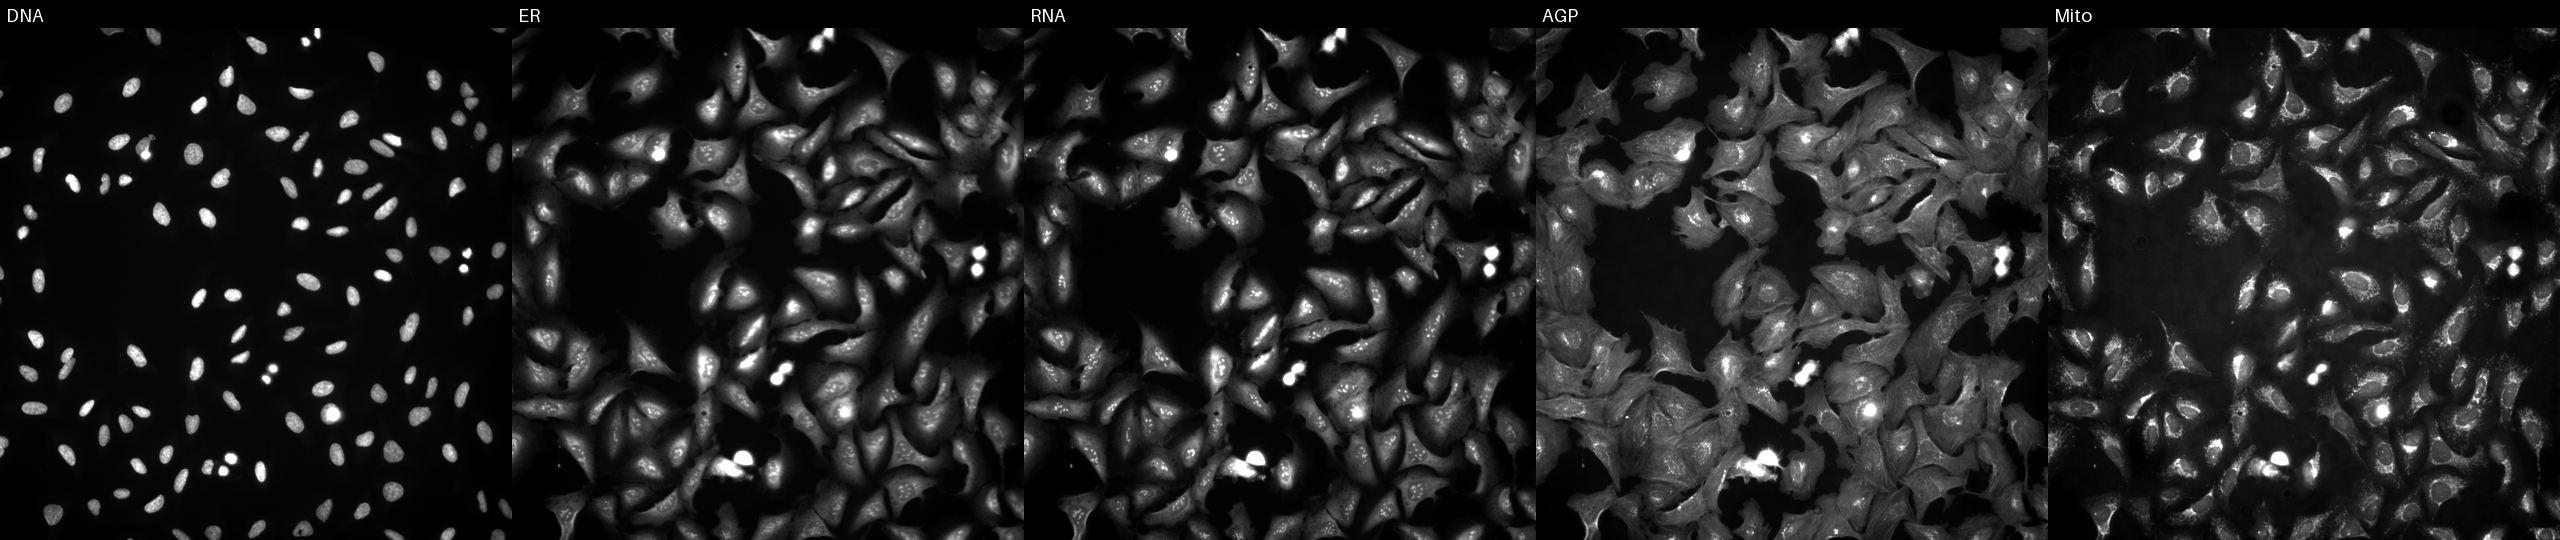
This image strip shows the five Cell Painting channels for a single field of U2OS cells transduced with an ORF construct for AIG1. From left to right: DNA, ER, RNA, AGP, and Mito.